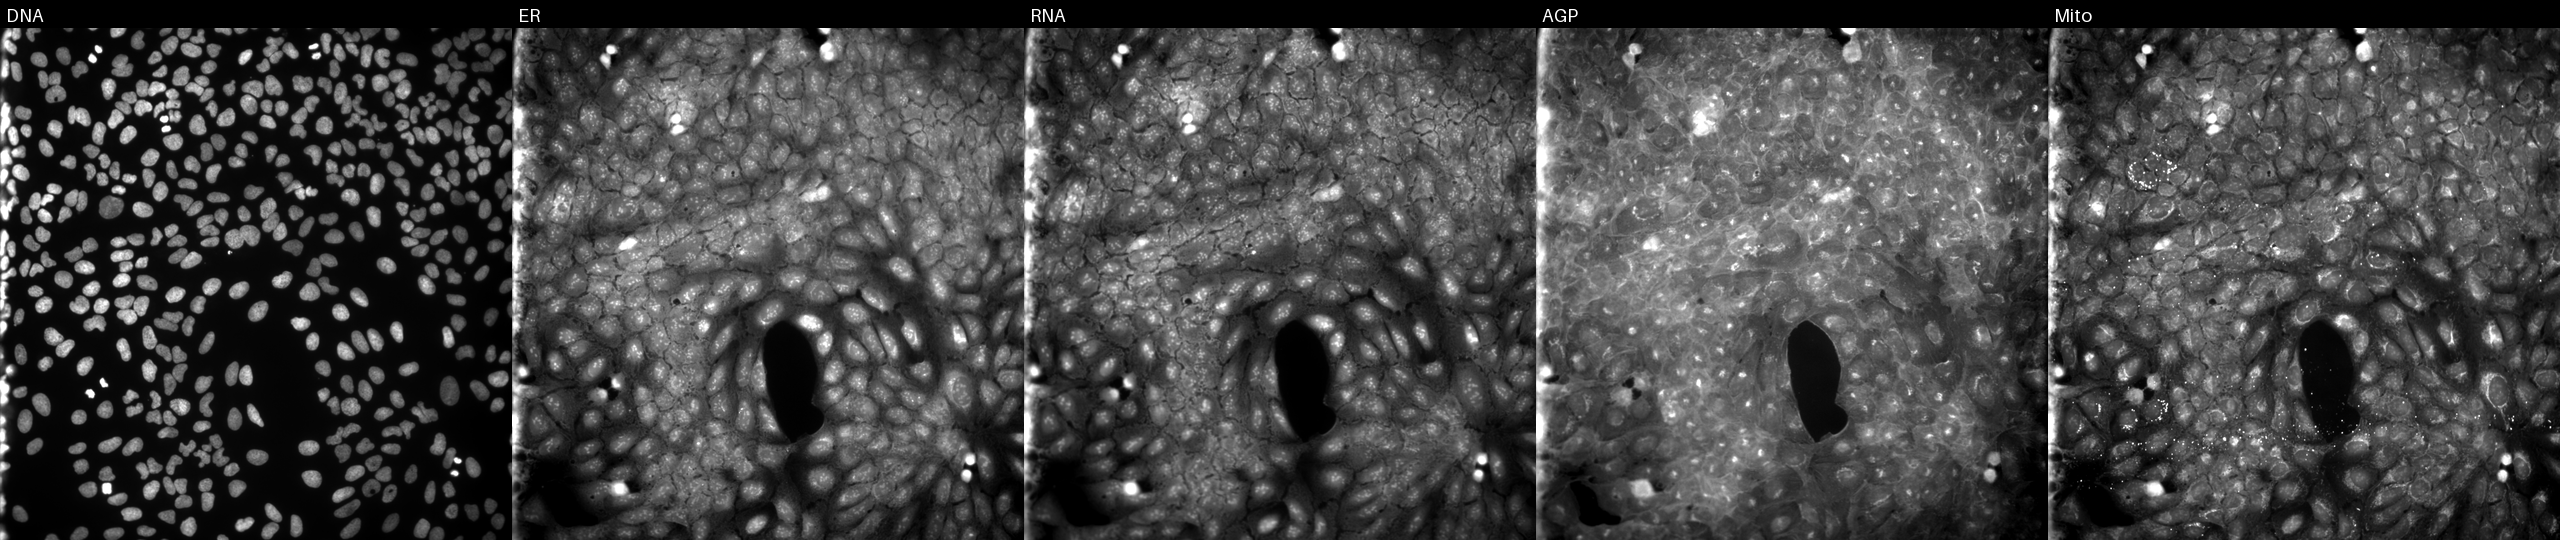
U2OS cells, Cell Painting assay, exposed to a small-molecule compound (InChIKey QMQFDKQSPKYSSS-UHFFFAOYSA-N) (JUMP id JCP2022_074483). The five panels, left to right, show DNA (nuclei); ER (endoplasmic reticulum); RNA (nucleoli and cytoplasmic RNA); AGP (actin cytoskeleton, Golgi, and plasma membrane); Mito (mitochondria). Each panel is percentile-stretched 16-bit fluorescence.